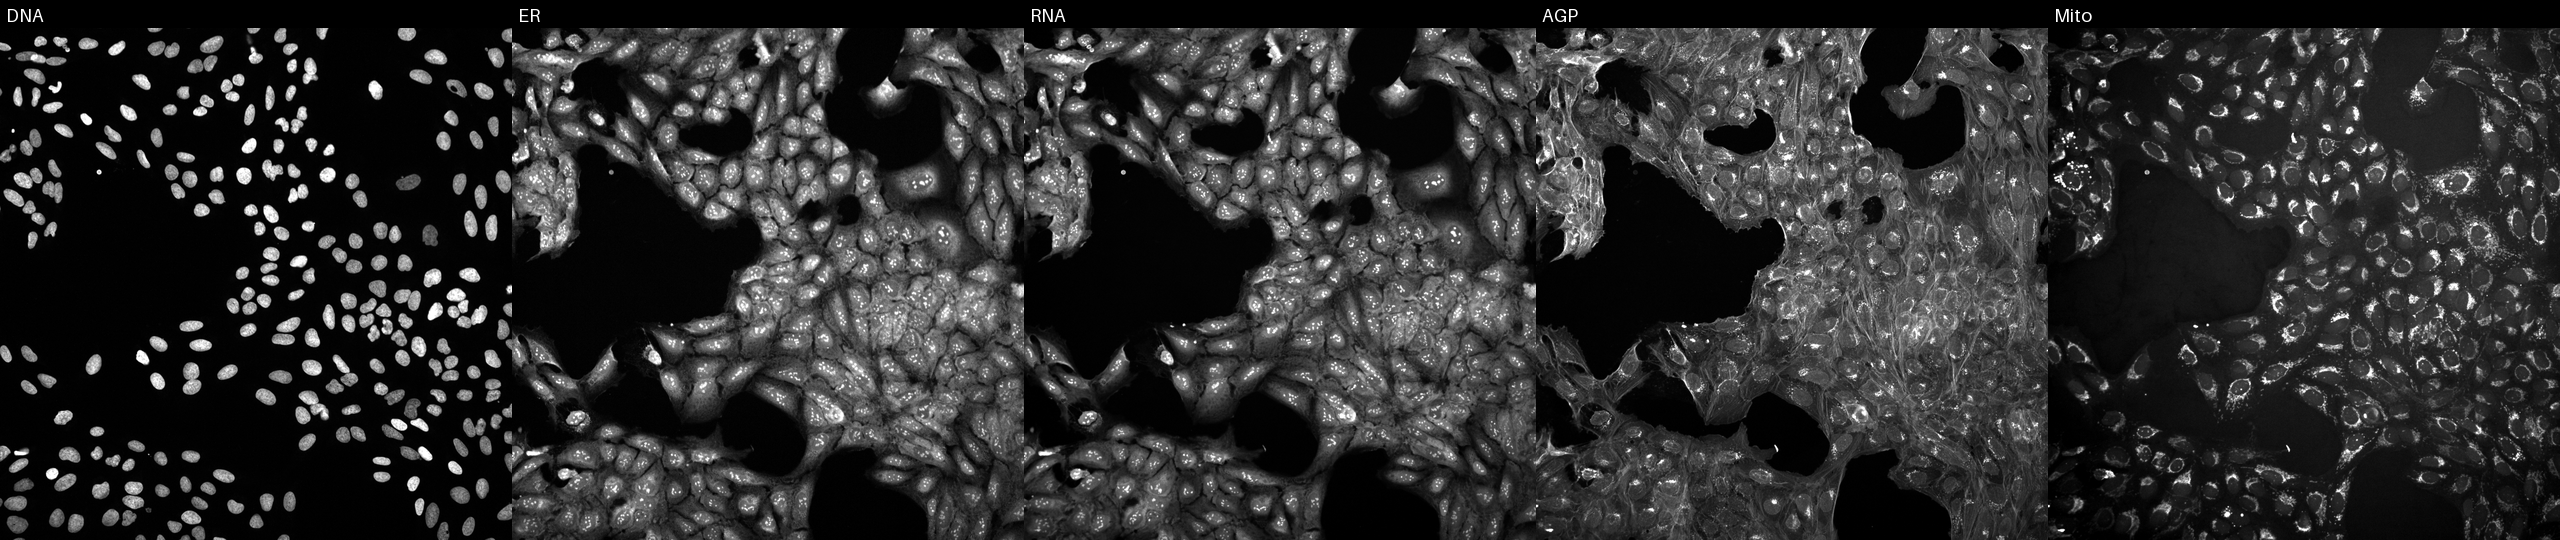
JUMP Cell Painting — COMPOUND plate. U2OS cells exposed to a small-molecule compound [SMILES: COc1cccc2cc(C(=O)N3CC(Oc4cc(C)nc5ncnn45)C3)oc12] (JUMP id JCP2022_089889). Channels (left→right): DNA (nuclei); ER (endoplasmic reticulum); RNA (nucleoli and cytoplasmic RNA); AGP (actin cytoskeleton, Golgi, and plasma membrane); Mito (mitochondria). Source 10, plate Dest210531-152149, well F07.